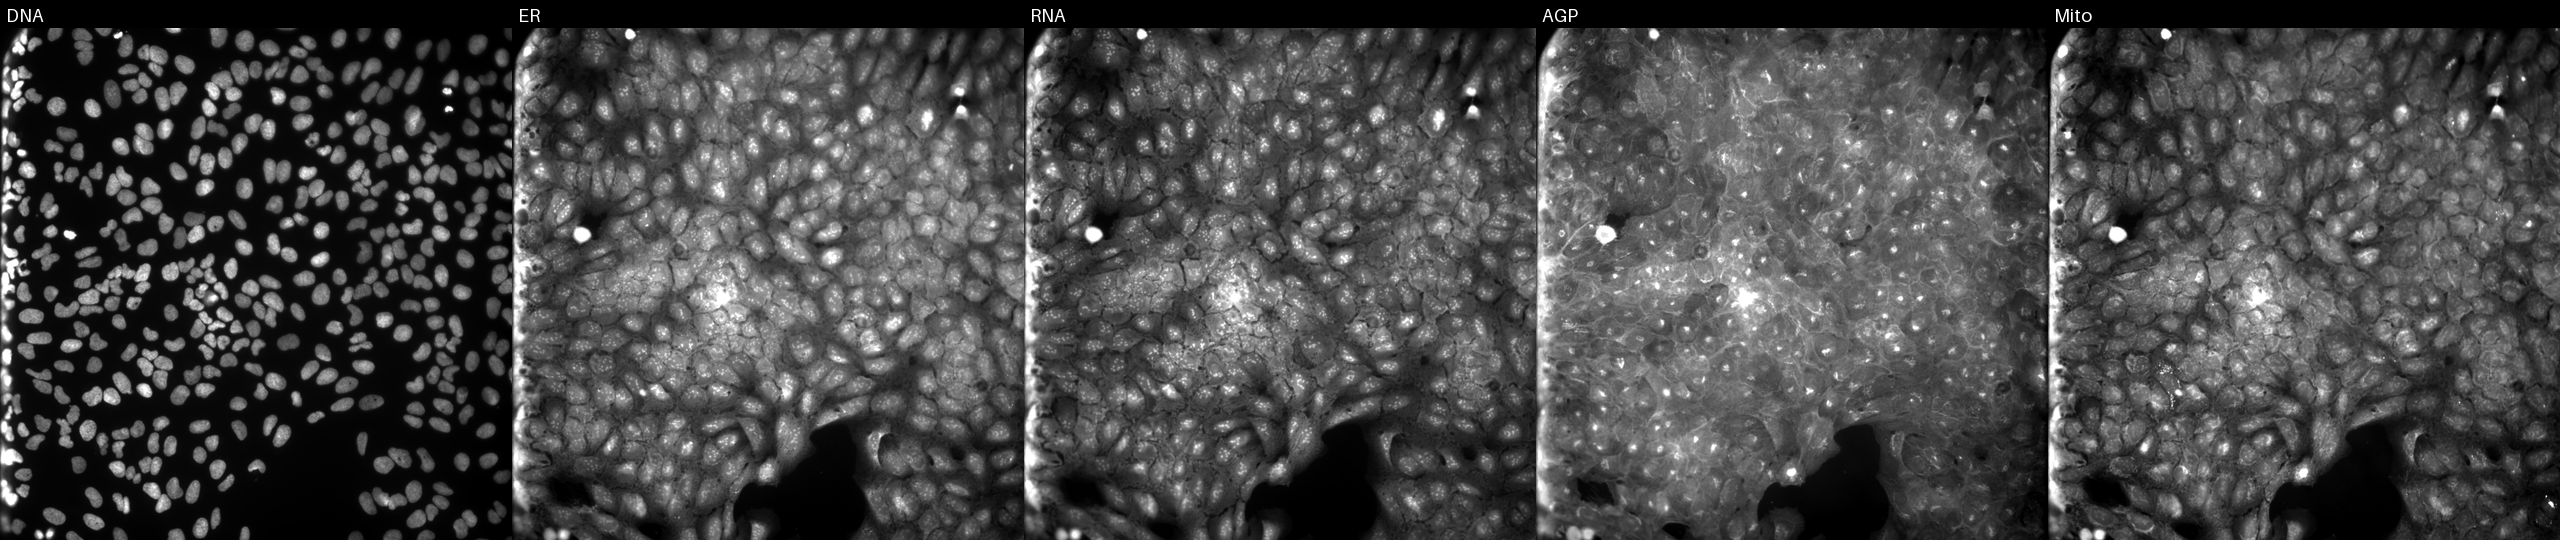
Five-channel Cell Painting image of U2OS cells perturbed with a small-molecule compound [SMILES: CCOC(=O)c1c(-c2ccccc2)csc1NC(=O)CCN1C(=O)c2ccccc2C1=O]. Channels (left→right): Hoechst 33342, concanavalin A, SYTO 14, phalloidin and WGA, MitoTracker.